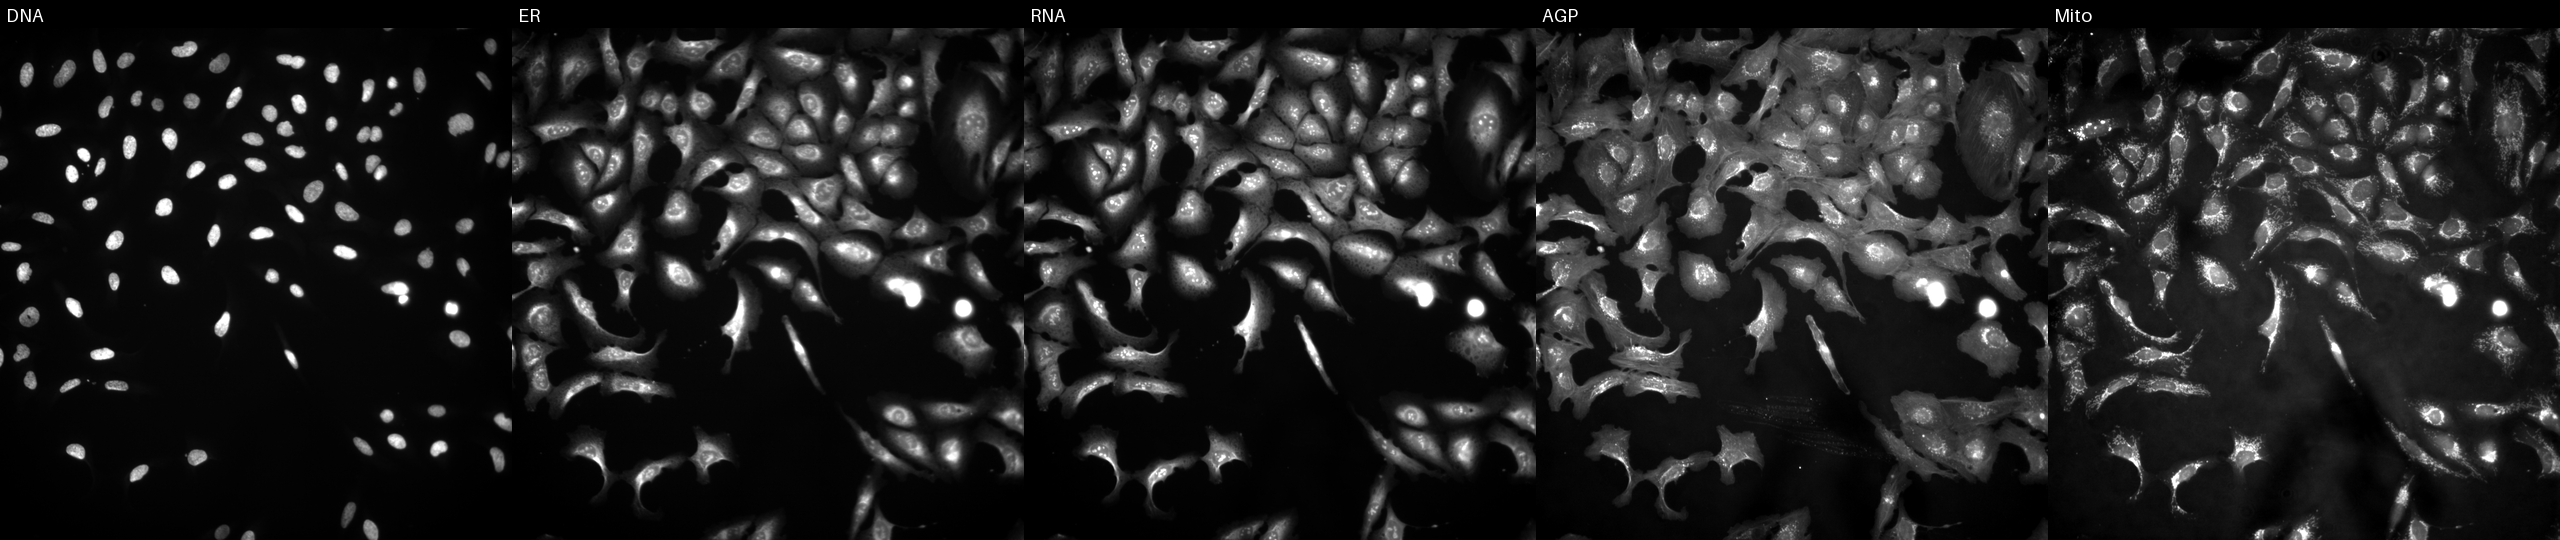
Five-channel Cell Painting image of U2OS cells overexpressing FAM13C via ORF transduction. Panels show, left to right, DNA (nuclei); ER (endoplasmic reticulum); RNA (nucleoli and cytoplasmic RNA); AGP (actin cytoskeleton, Golgi, and plasma membrane); Mito (mitochondria).